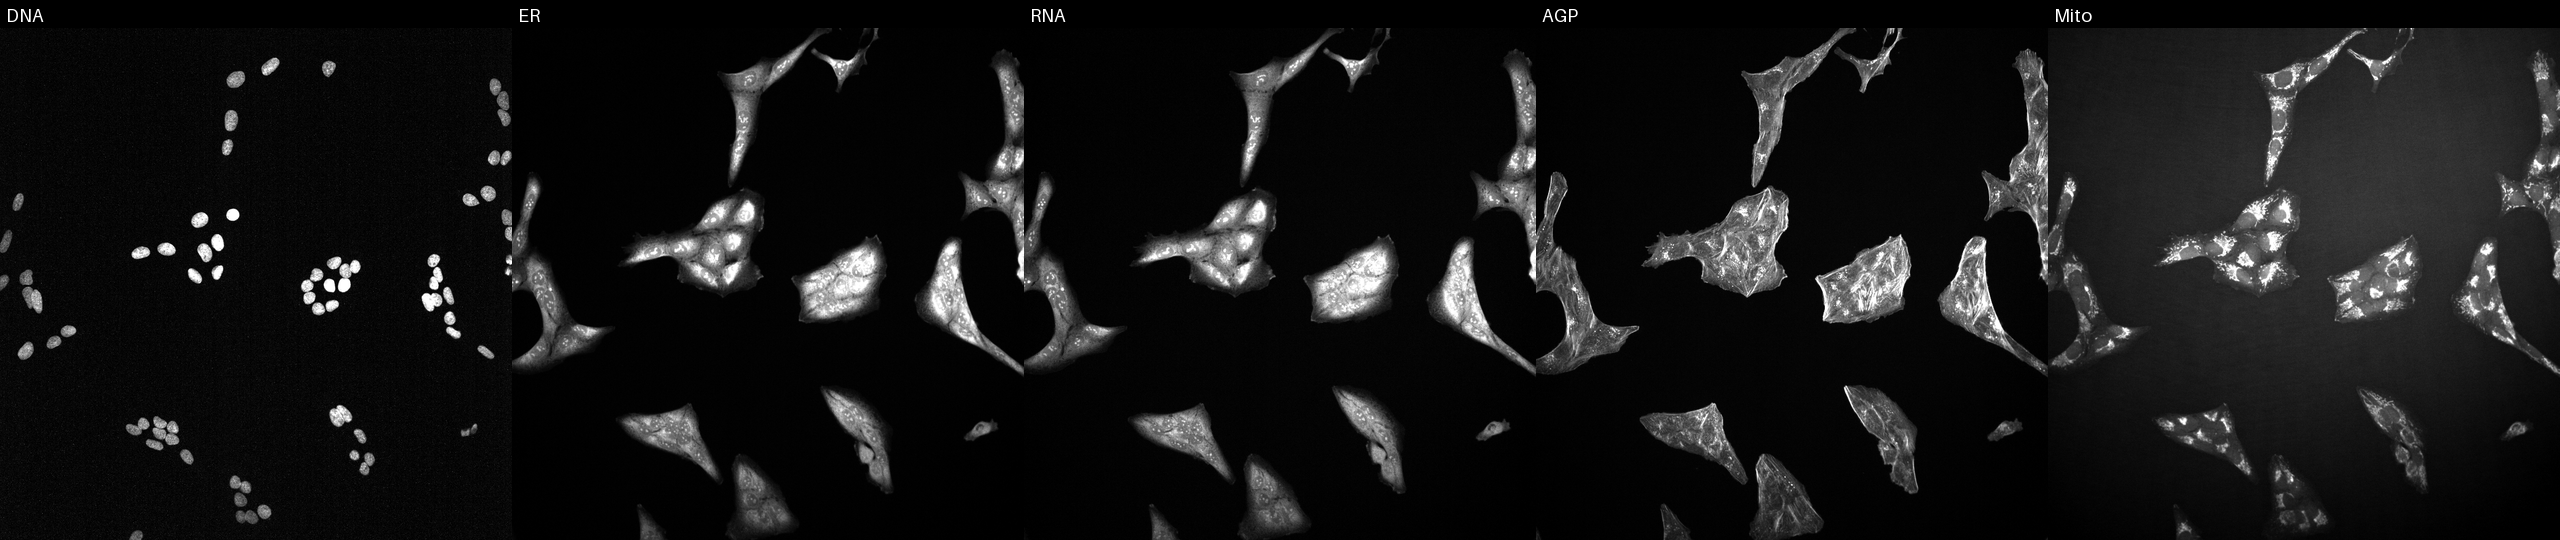
This image strip shows the five Cell Painting channels for a single field of U2OS cells treated with a small-molecule compound (InChIKey NUIKTBLZSPQGCP-UHFFFAOYSA-N) [SMILES: CCOc1ccc(-c2nc(-c3cccc4c3CCC4NCCO)no2)cc1OCC]. From left to right: Hoechst 33342, concanavalin A, SYTO 14, phalloidin and WGA, MitoTracker. Source 2, plate 1053599503, well A21.